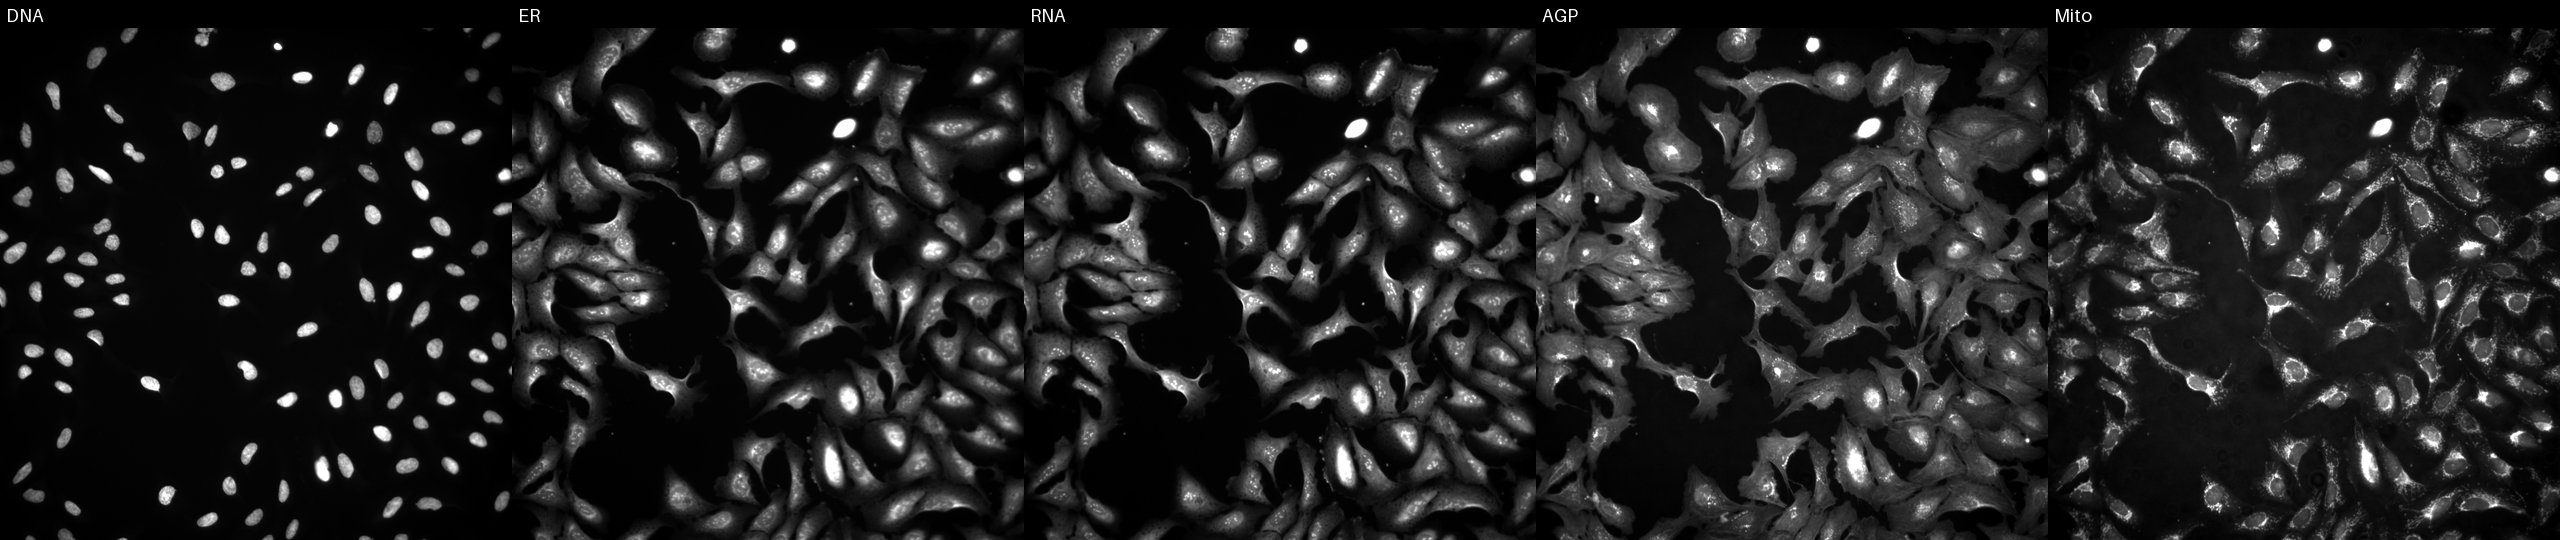
JUMP Cell Painting — ORF plate. U2OS cells transduced with an ORF construct for ATP9B. Panels show, left to right, DNA, ER, RNA, AGP, and Mito.